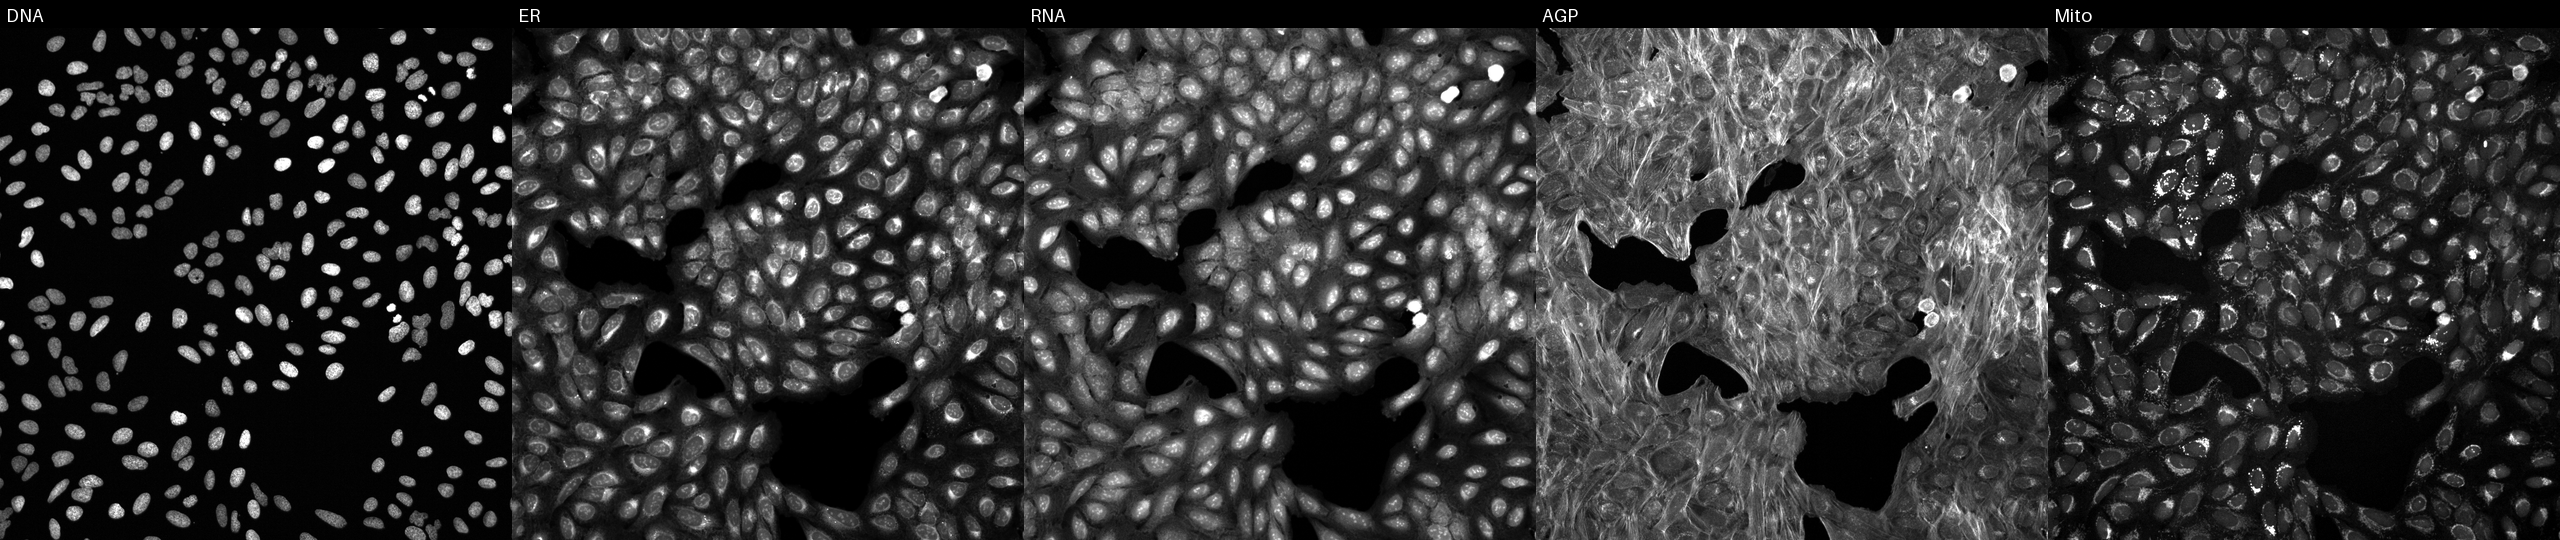
High-content fluorescence microscopy (Cell Painting). Cell line: U2OS. Perturbation: perturbed with a small-molecule compound [SMILES: CC(NS(=O)(=O)c1ccc(Br)s1)C(=O)NCc1cscn1]. The five panels, left to right, show DNA, ER, RNA, AGP, and Mito. Source 6, plate 110000293083, well J17.